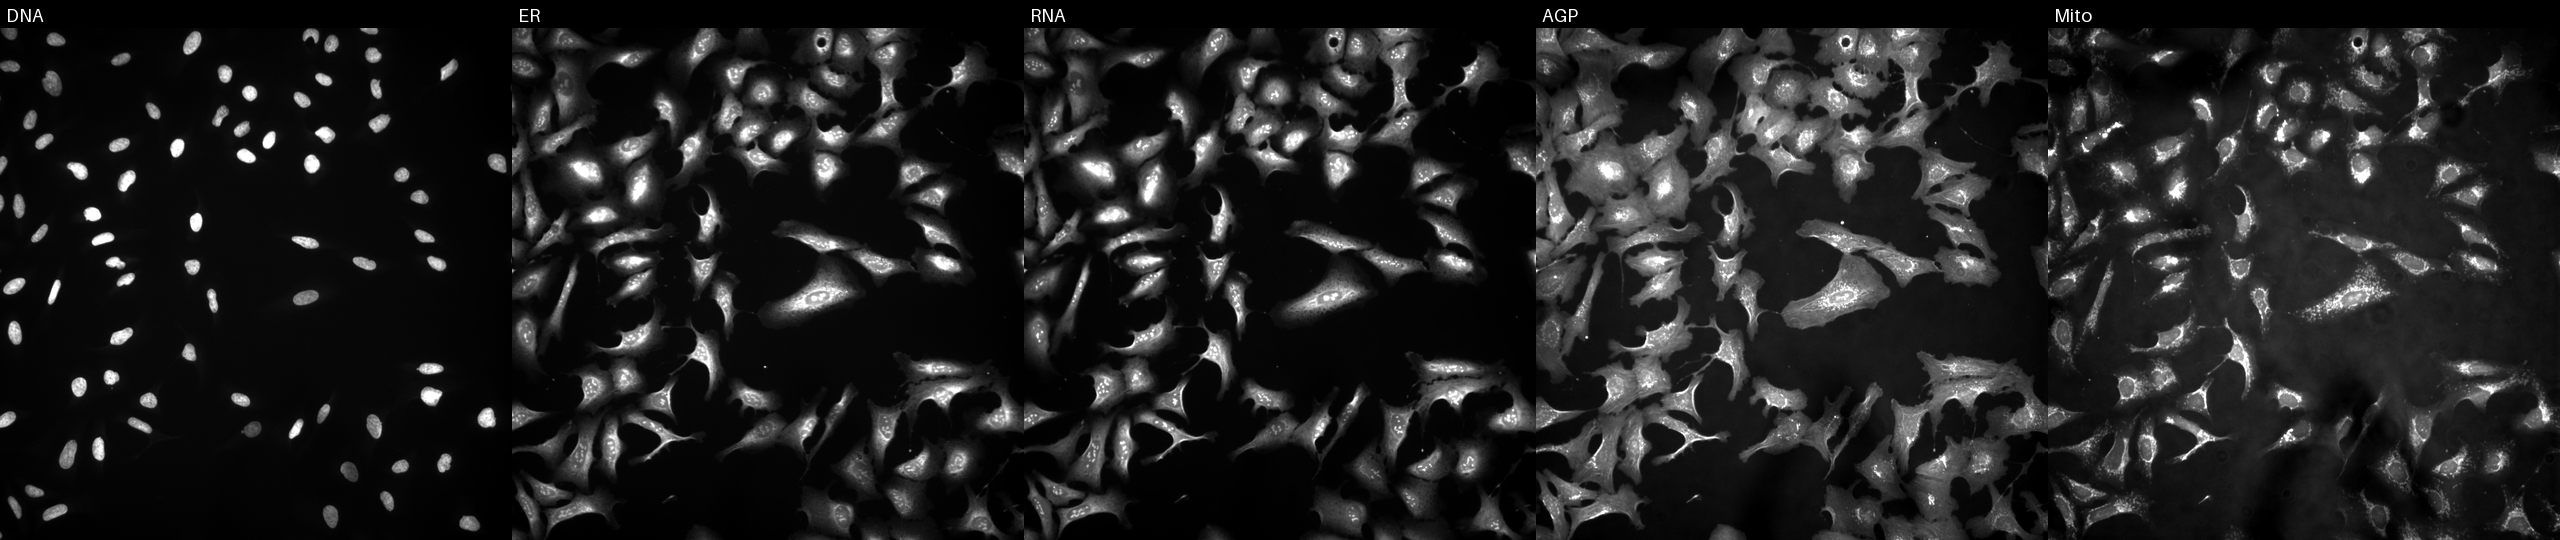
High-content fluorescence microscopy (Cell Painting). Cell line: U2OS. Perturbation: transduced with an ORF construct for ANXA1. Panels show, left to right, Hoechst 33342, concanavalin A, SYTO 14, phalloidin and WGA, MitoTracker.